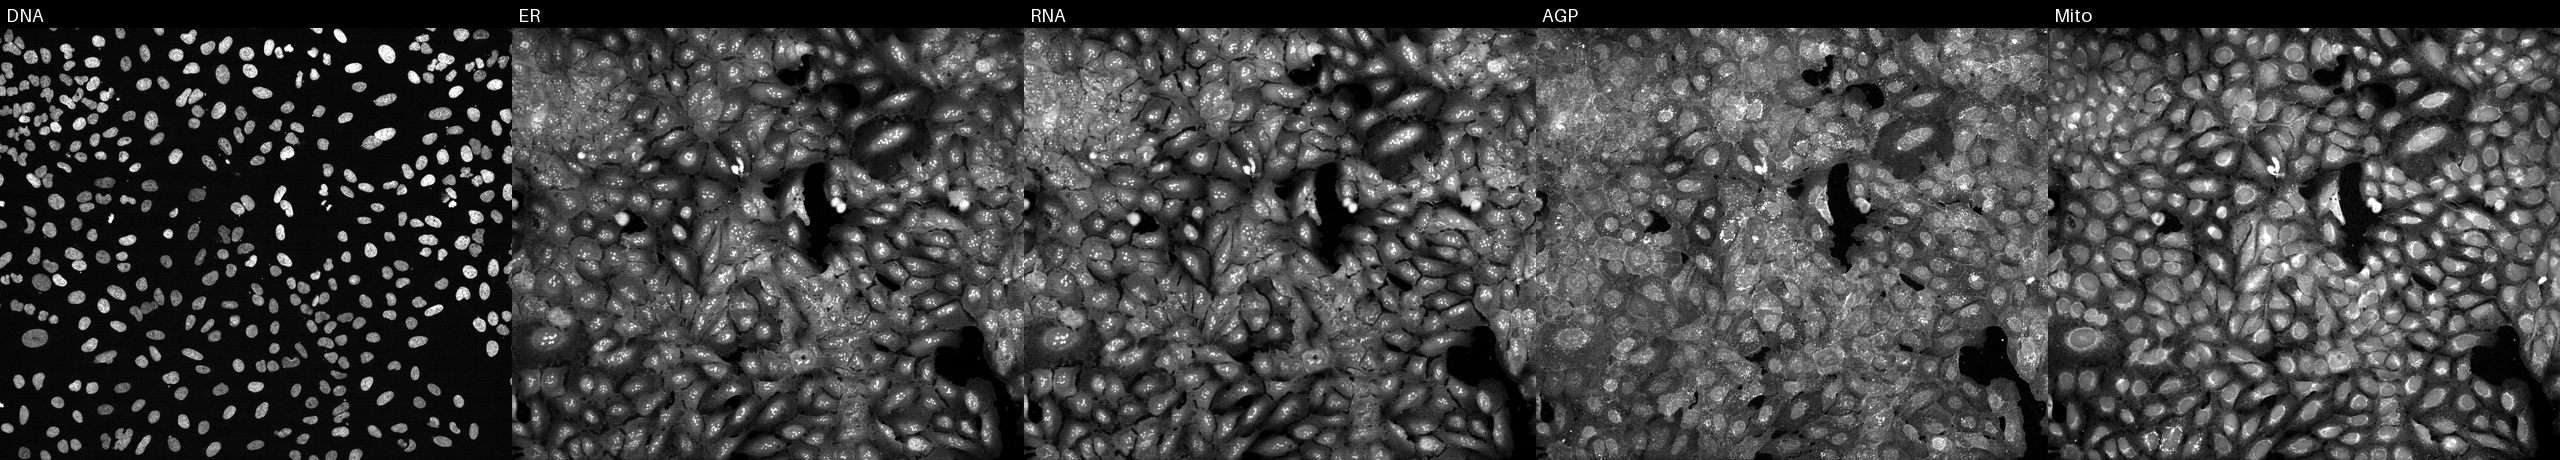
Five-channel Cell Painting image of U2OS cells following CRISPR knockout of PLOD2 (JUMP id JCP2022_805270). From left to right: DNA (nuclei); ER (endoplasmic reticulum); RNA (nucleoli and cytoplasmic RNA); AGP (actin cytoskeleton, Golgi, and plasma membrane); Mito (mitochondria). Source 13, plate CP-CC9-R1-02, well F07.